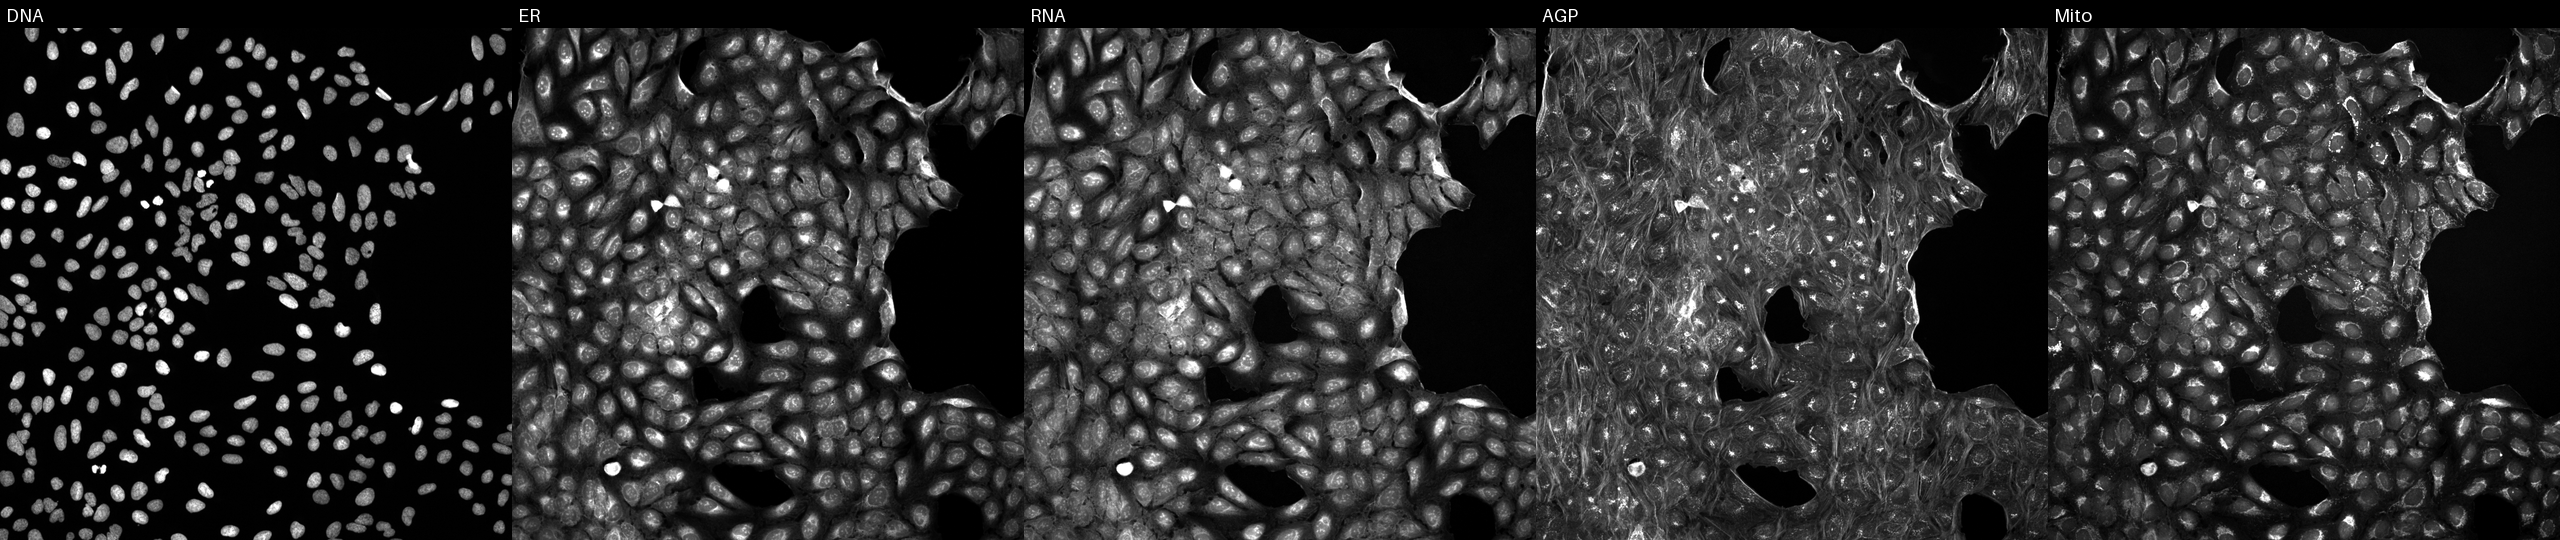
High-content fluorescence microscopy (Cell Painting). Cell line: U2OS. Perturbation: treated with a small-molecule compound. Panels show, left to right, DNA, ER, RNA, AGP, and Mito.